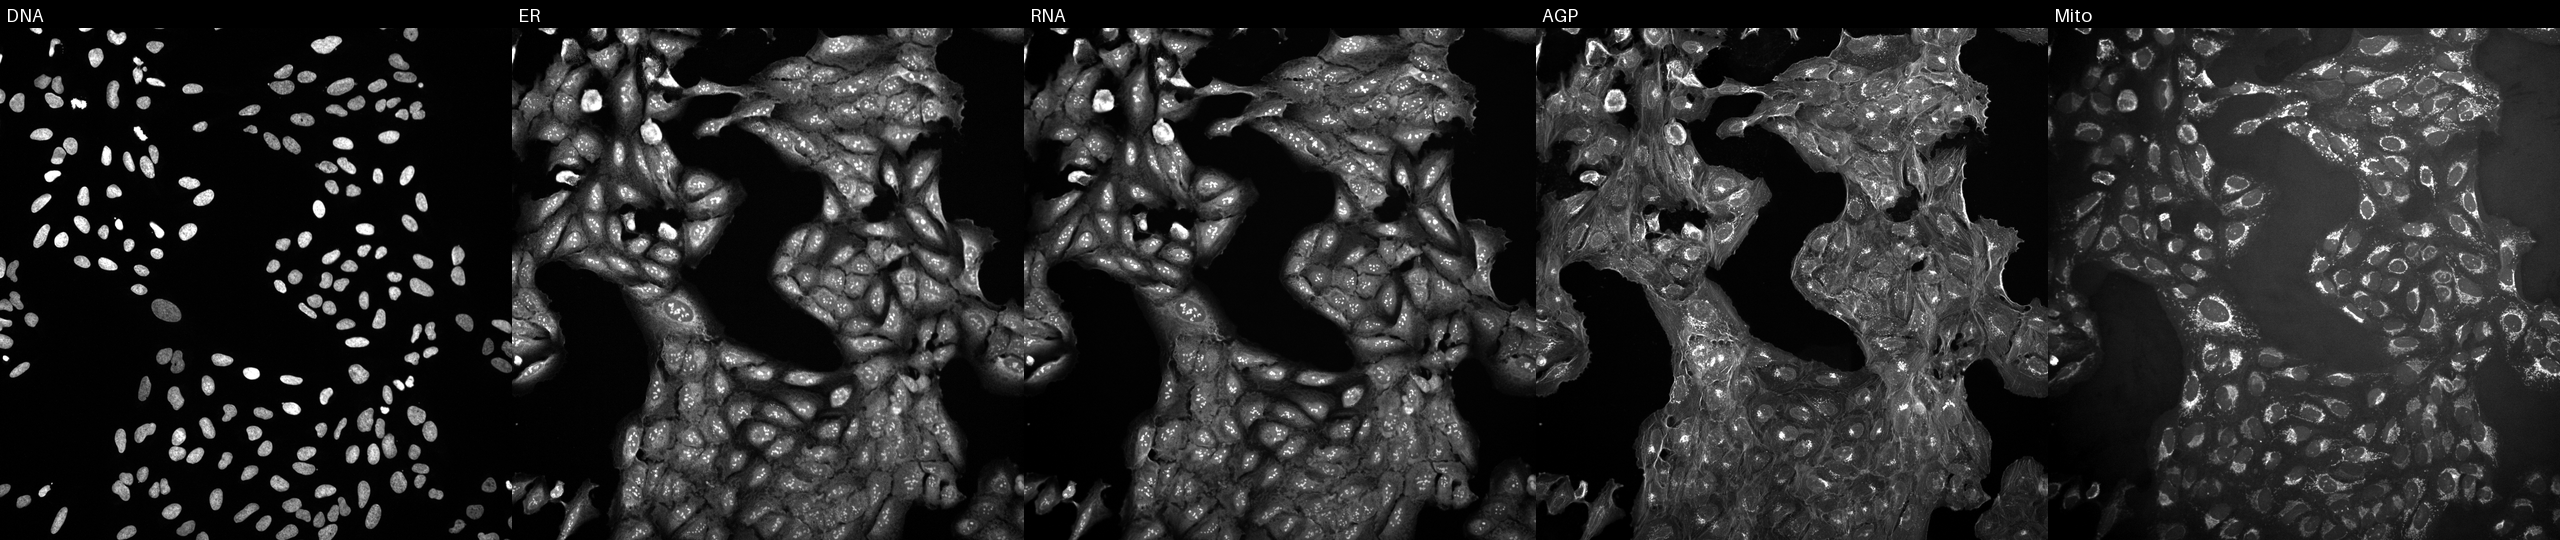
High-content fluorescence microscopy (Cell Painting). Cell line: U2OS. Perturbation: untreated (empty-well control). Panels show, left to right, Hoechst 33342, concanavalin A, SYTO 14, phalloidin and WGA, MitoTracker.